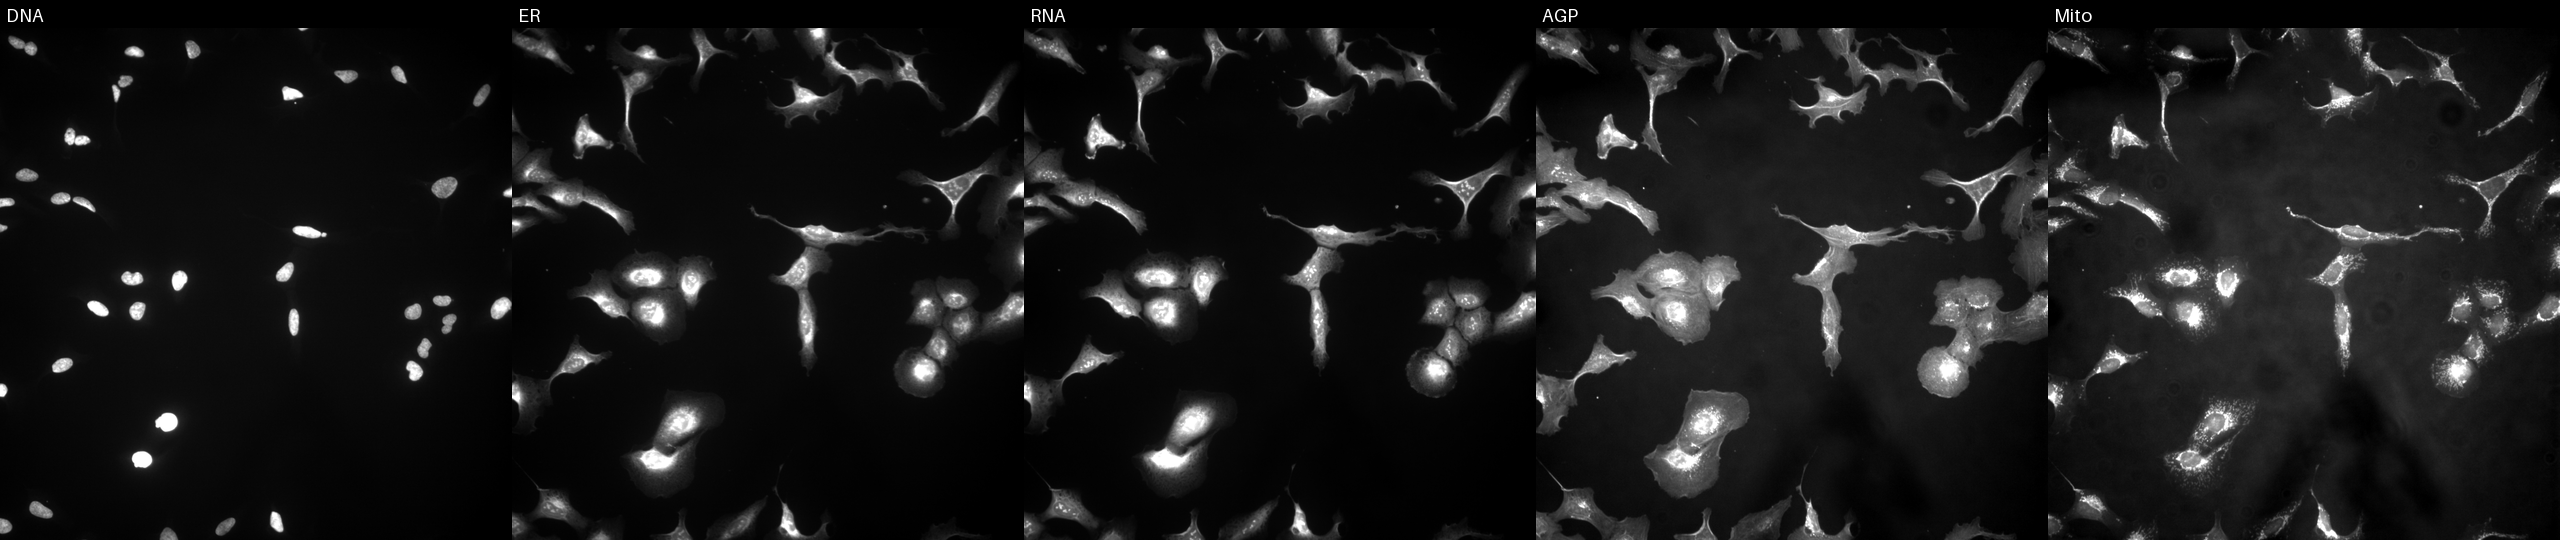
JUMP Cell Painting — ORF plate. U2OS cells transduced with an ORF construct for RPL3 (JUMP id JCP2022_906436). Channels (left→right): DNA, ER, RNA, AGP, and Mito. Source 4, plate BR00123506, well I10.